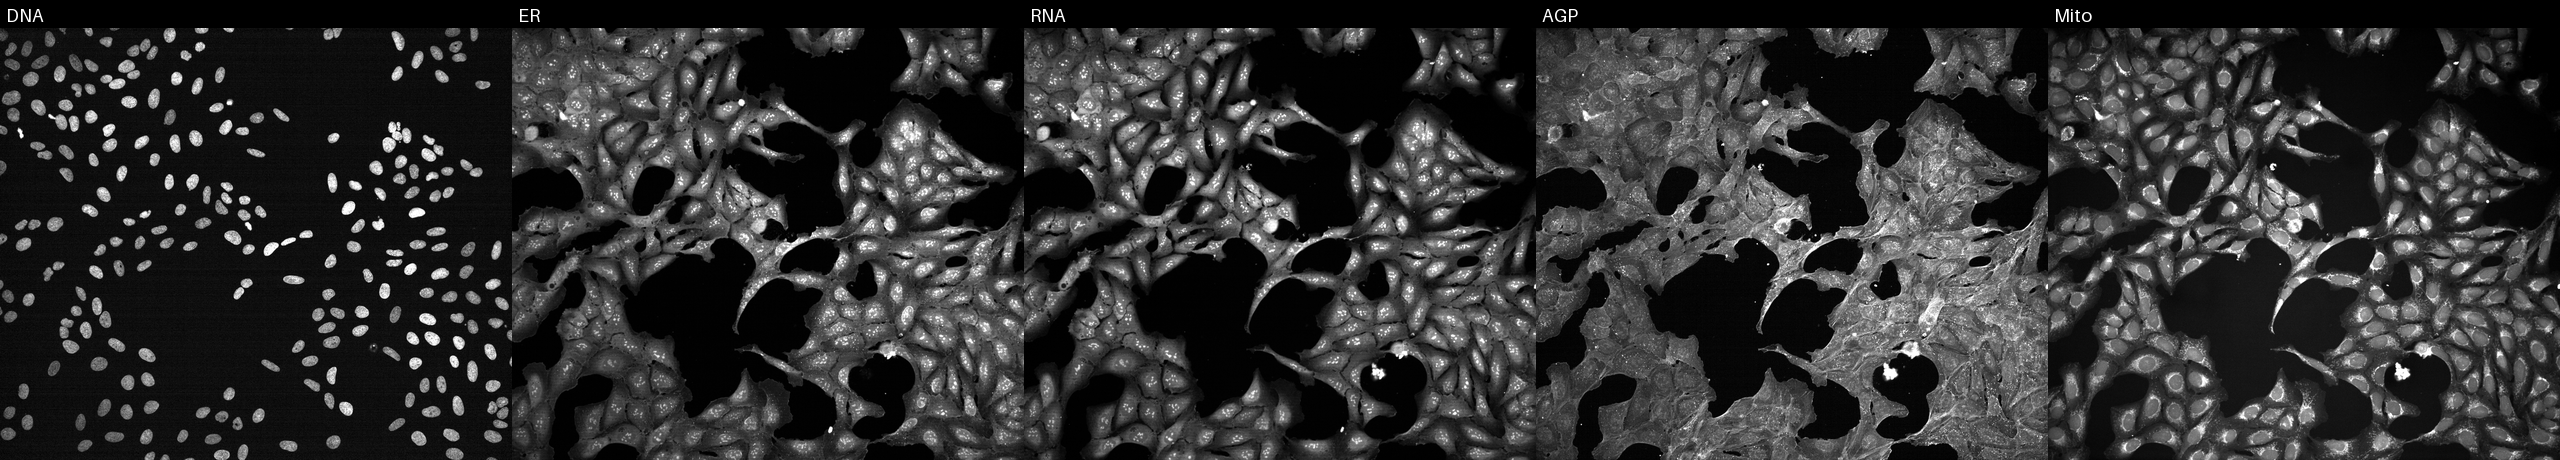
U2OS cells, Cell Painting assay, treated with a small-molecule compound (InChIKey LEVWYRKDKASIDU-UHFFFAOYSA-N) (JUMP id JCP2022_048971). Channels (left→right): Hoechst 33342, concanavalin A, SYTO 14, phalloidin and WGA, MitoTracker. Each panel is percentile-stretched 16-bit fluorescence.